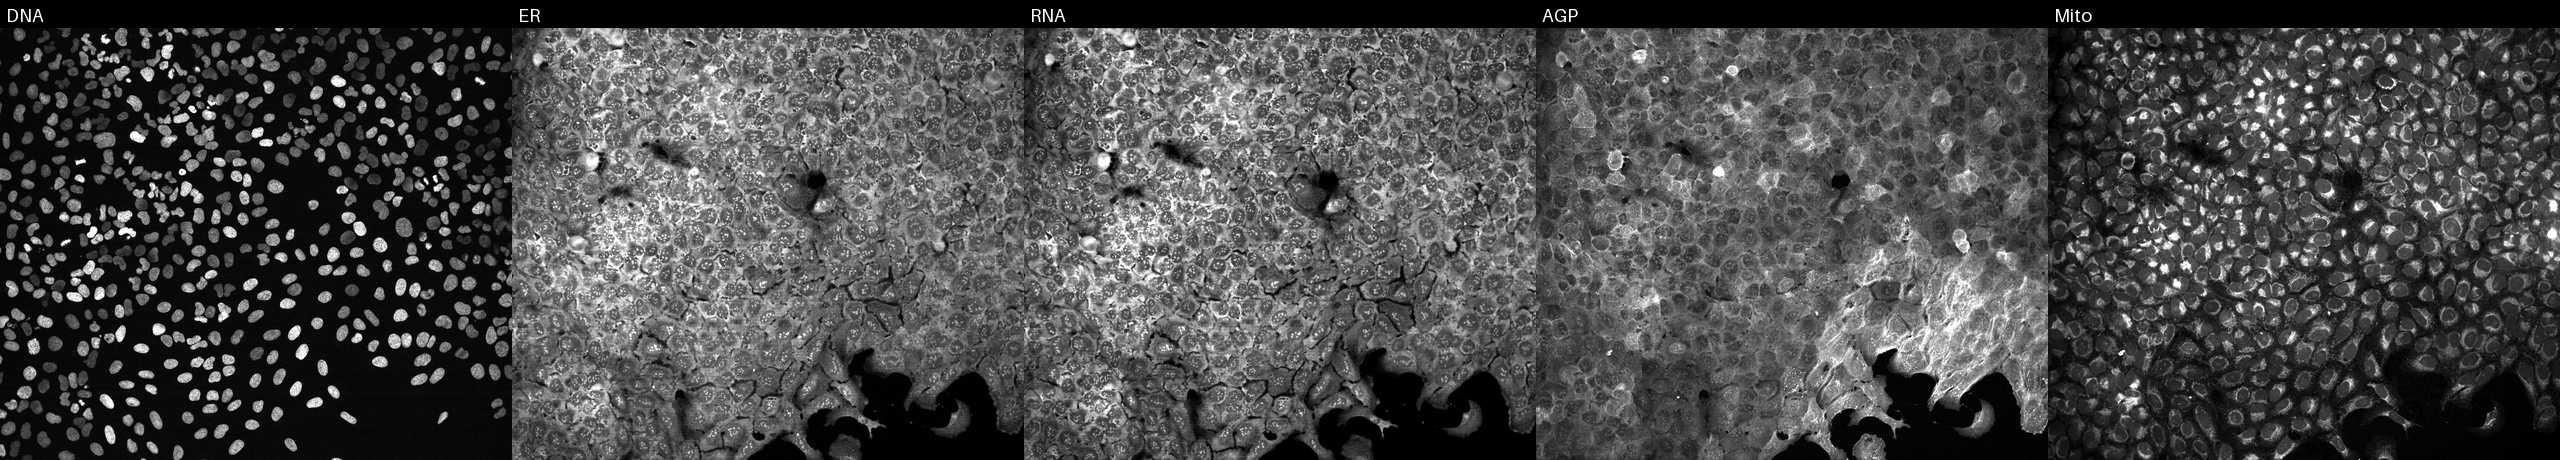
U2OS cells, Cell Painting assay, treated with DMSO vehicle only (negative control) (JUMP id JCP2022_033924). The five panels, left to right, show DNA (nuclei); ER (endoplasmic reticulum); RNA (nucleoli and cytoplasmic RNA); AGP (actin cytoskeleton, Golgi, and plasma membrane); Mito (mitochondria). Each panel is percentile-stretched 16-bit fluorescence.